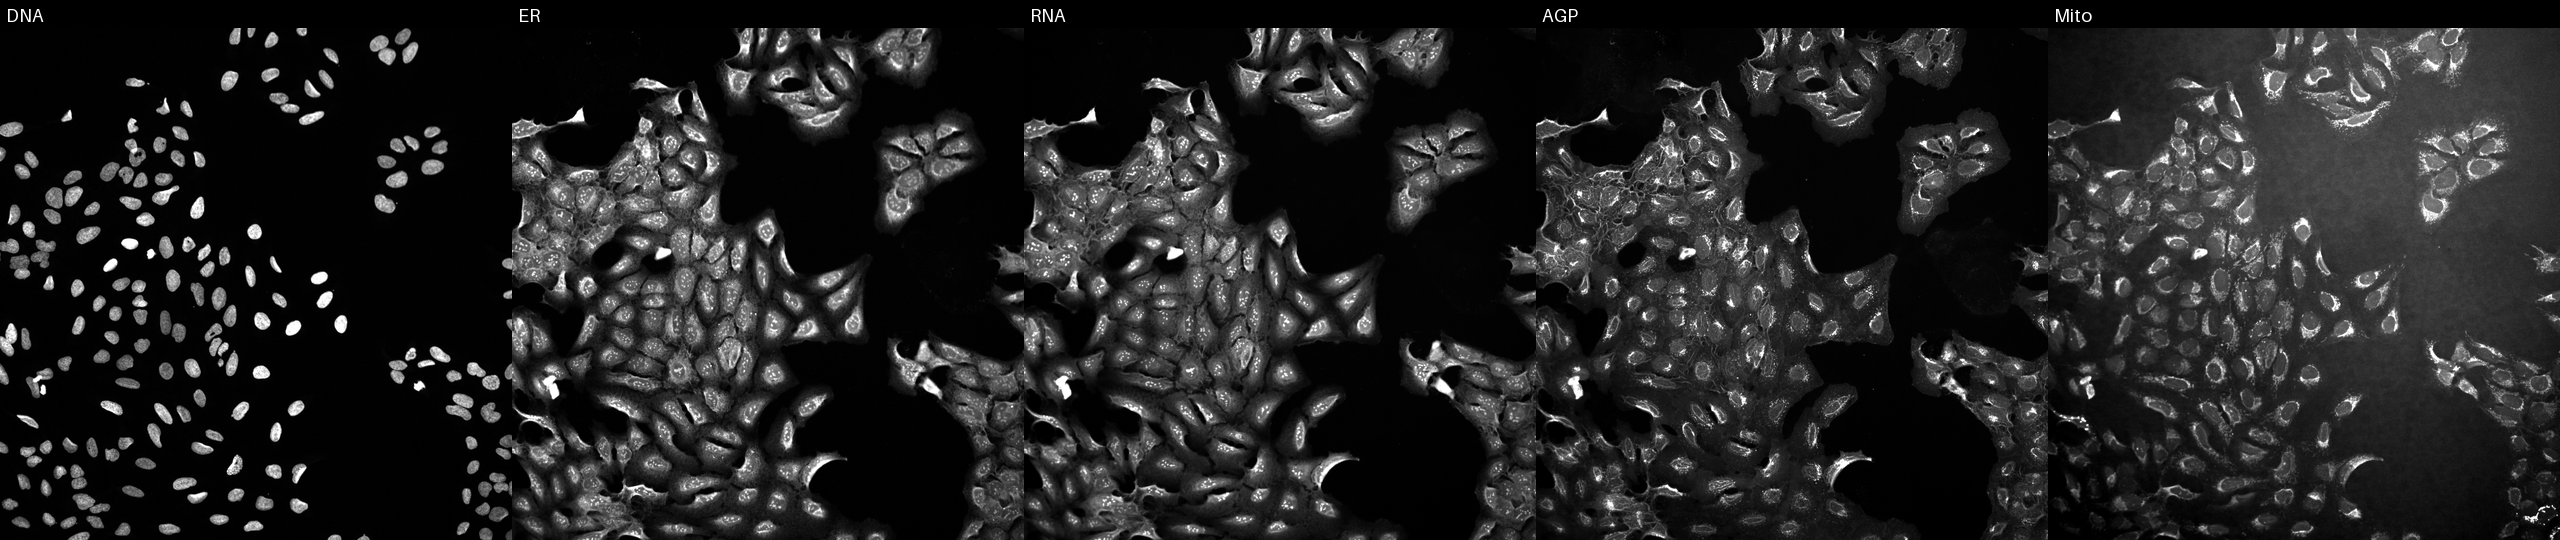
Channels (left→right): DNA, ER, RNA, AGP, and Mito. U2OS osteosarcoma cells exposed to a small-molecule compound (InChIKey ZQPXNYLXYNRFNP-UHFFFAOYSA-N) [SMILES: O=[N+]([O-])c1ccc2[nH]c(COCc3nc4cc([N+](=O)[O-])ccc4[nH]3)nc2c1]. Cell Painting assay, JUMP-CP dataset.